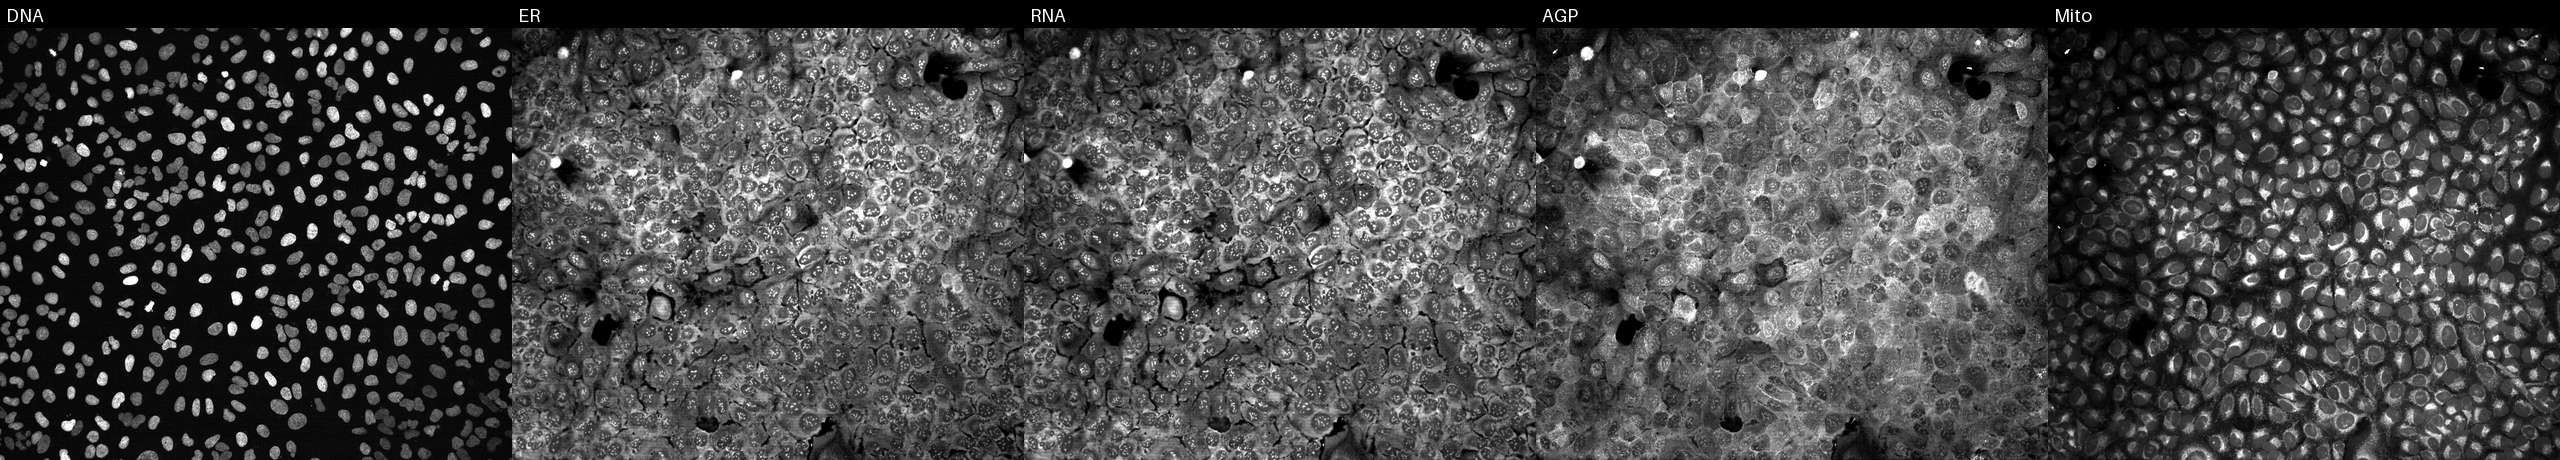
U2OS cells, Cell Painting assay, following CRISPR knockout of NOS3 (JUMP id JCP2022_804639). Channels (left→right): Hoechst 33342, concanavalin A, SYTO 14, phalloidin and WGA, MitoTracker. Each panel is percentile-stretched 16-bit fluorescence. Source 13, plate CP-CC9-R2-02, well N18.